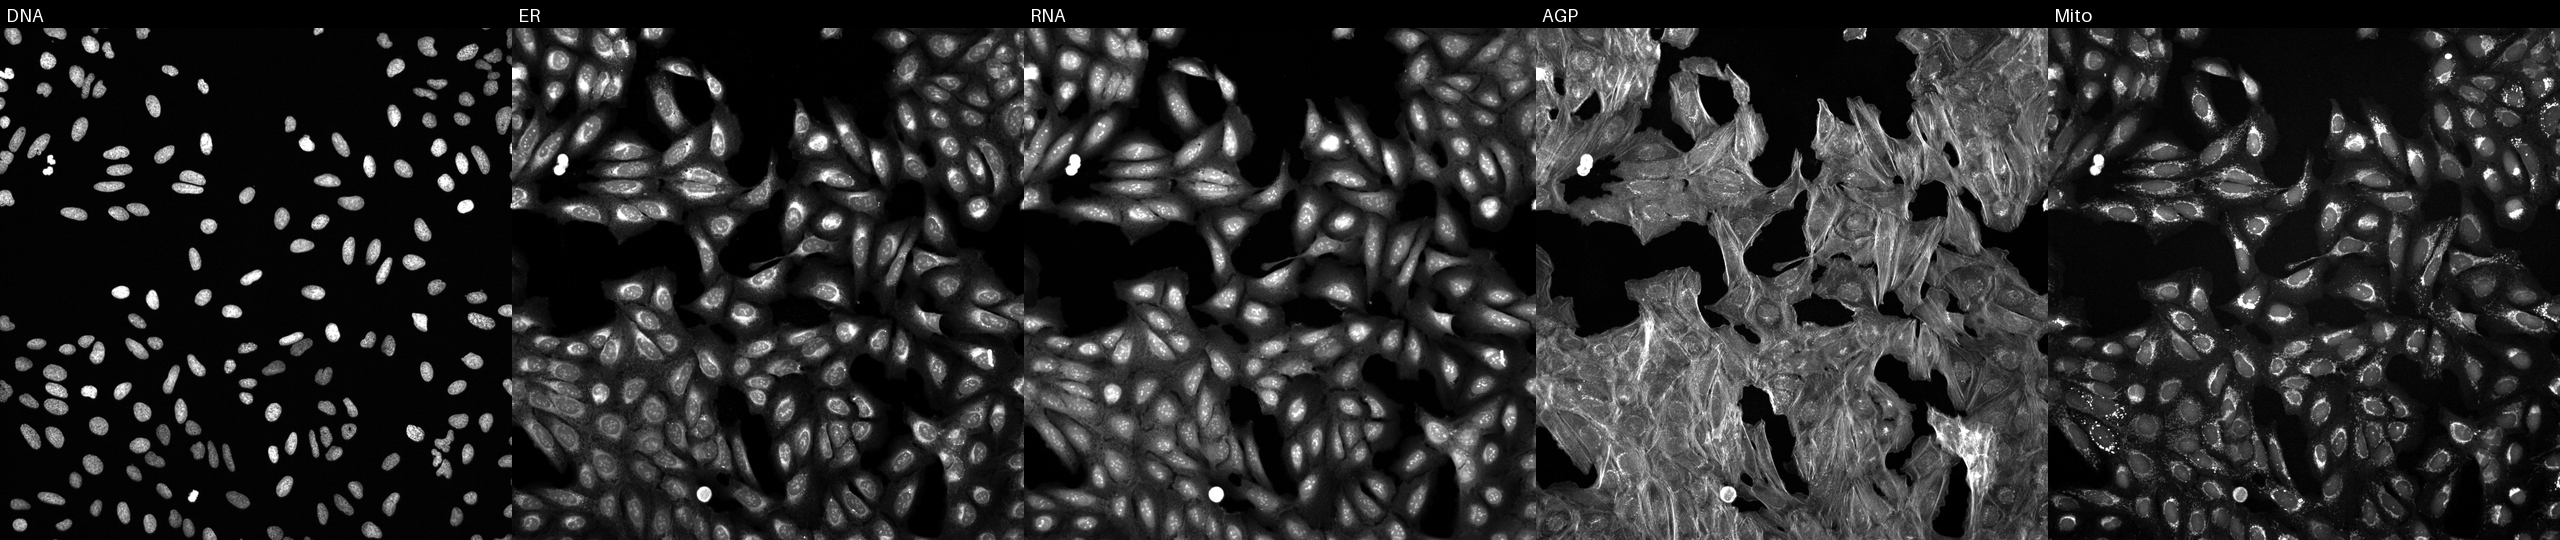
This image strip shows the five Cell Painting channels for a single field of U2OS cells treated with DMSO vehicle only (negative control). Panels show, left to right, Hoechst 33342, concanavalin A, SYTO 14, phalloidin and WGA, MitoTracker. Source 6, plate 110000293082, well M23.